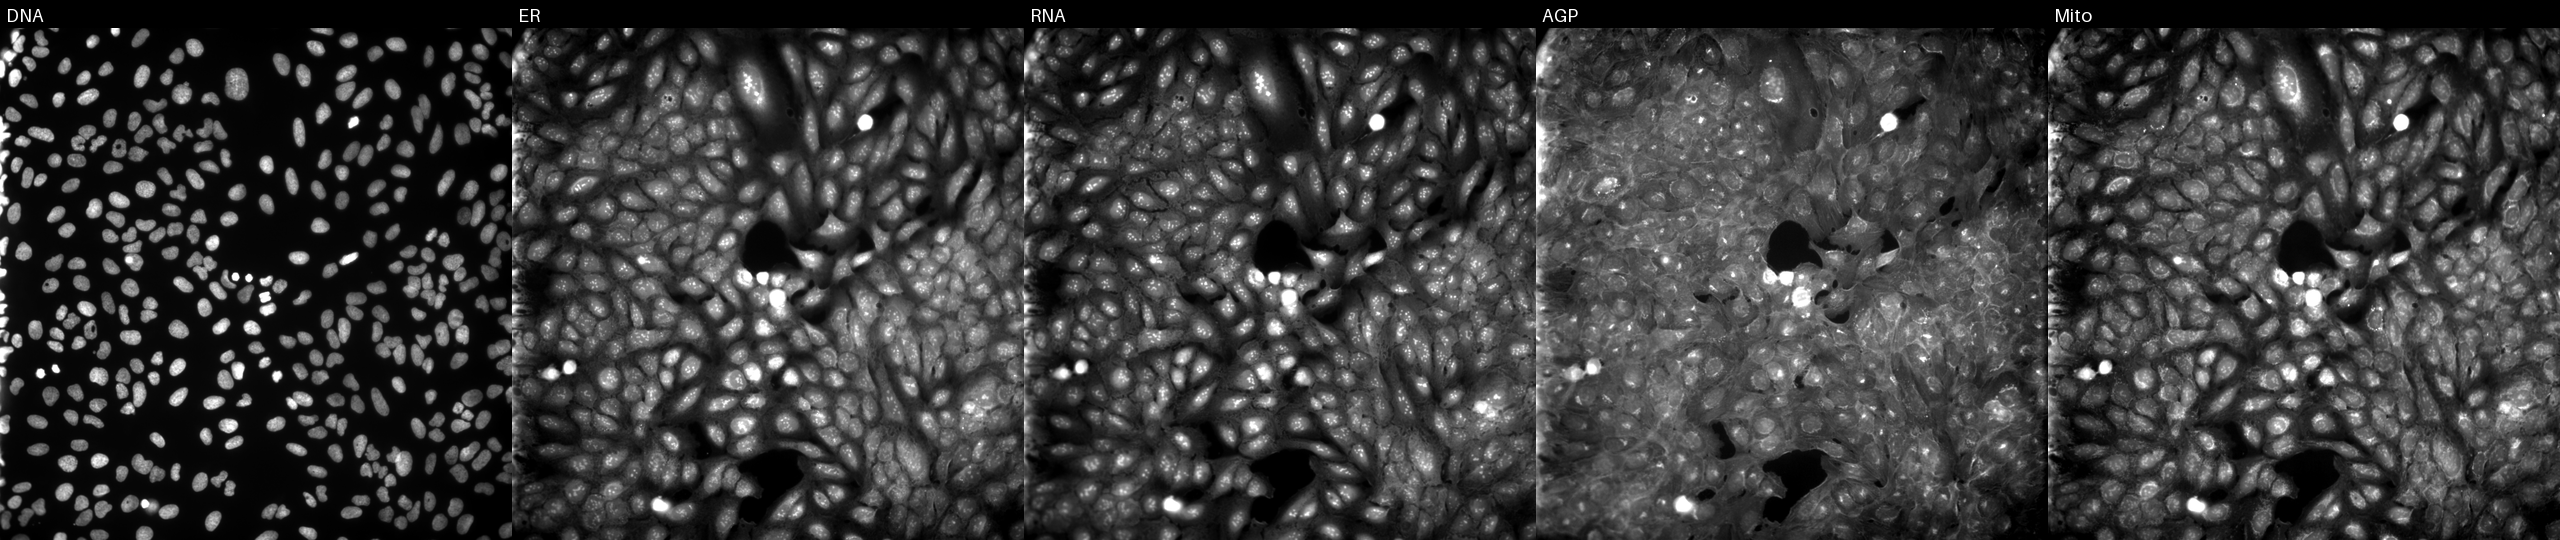
U2OS cells, Cell Painting assay, perturbed with a small-molecule compound (InChIKey CRDWYIKYCUCPDM-UHFFFAOYSA-N). The five panels, left to right, show DNA (nuclei); ER (endoplasmic reticulum); RNA (nucleoli and cytoplasmic RNA); AGP (actin cytoskeleton, Golgi, and plasma membrane); Mito (mitochondria). Each panel is percentile-stretched 16-bit fluorescence.